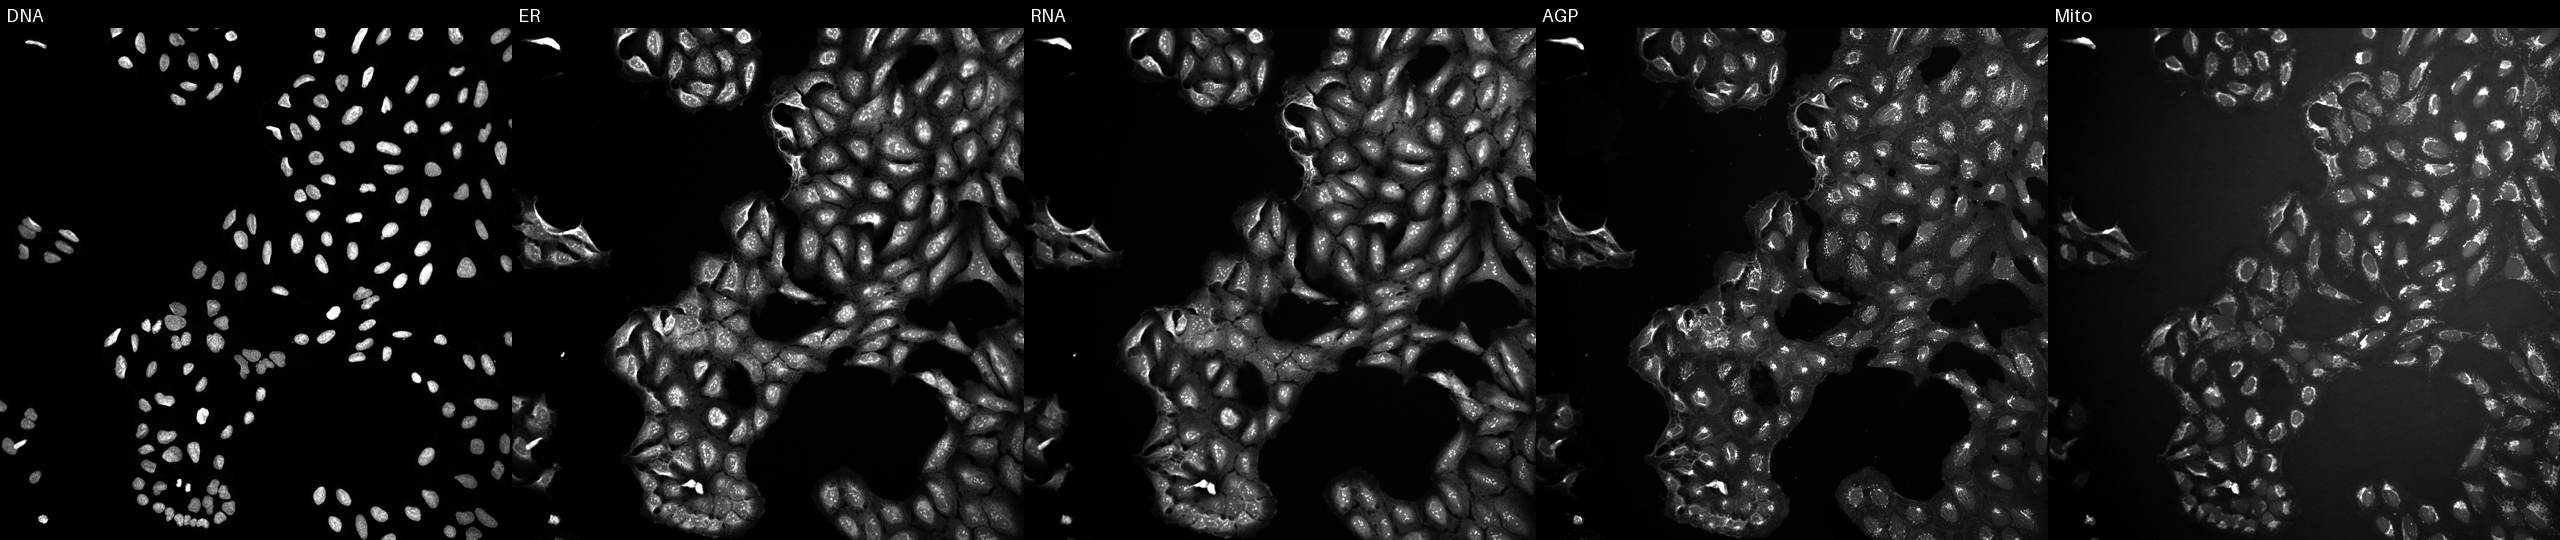
This image strip shows the five Cell Painting channels for a single field of U2OS cells treated with a small-molecule compound. The five panels, left to right, show DNA, ER, RNA, AGP, and Mito. Source 10, plate Dest210803-153958, well G22.